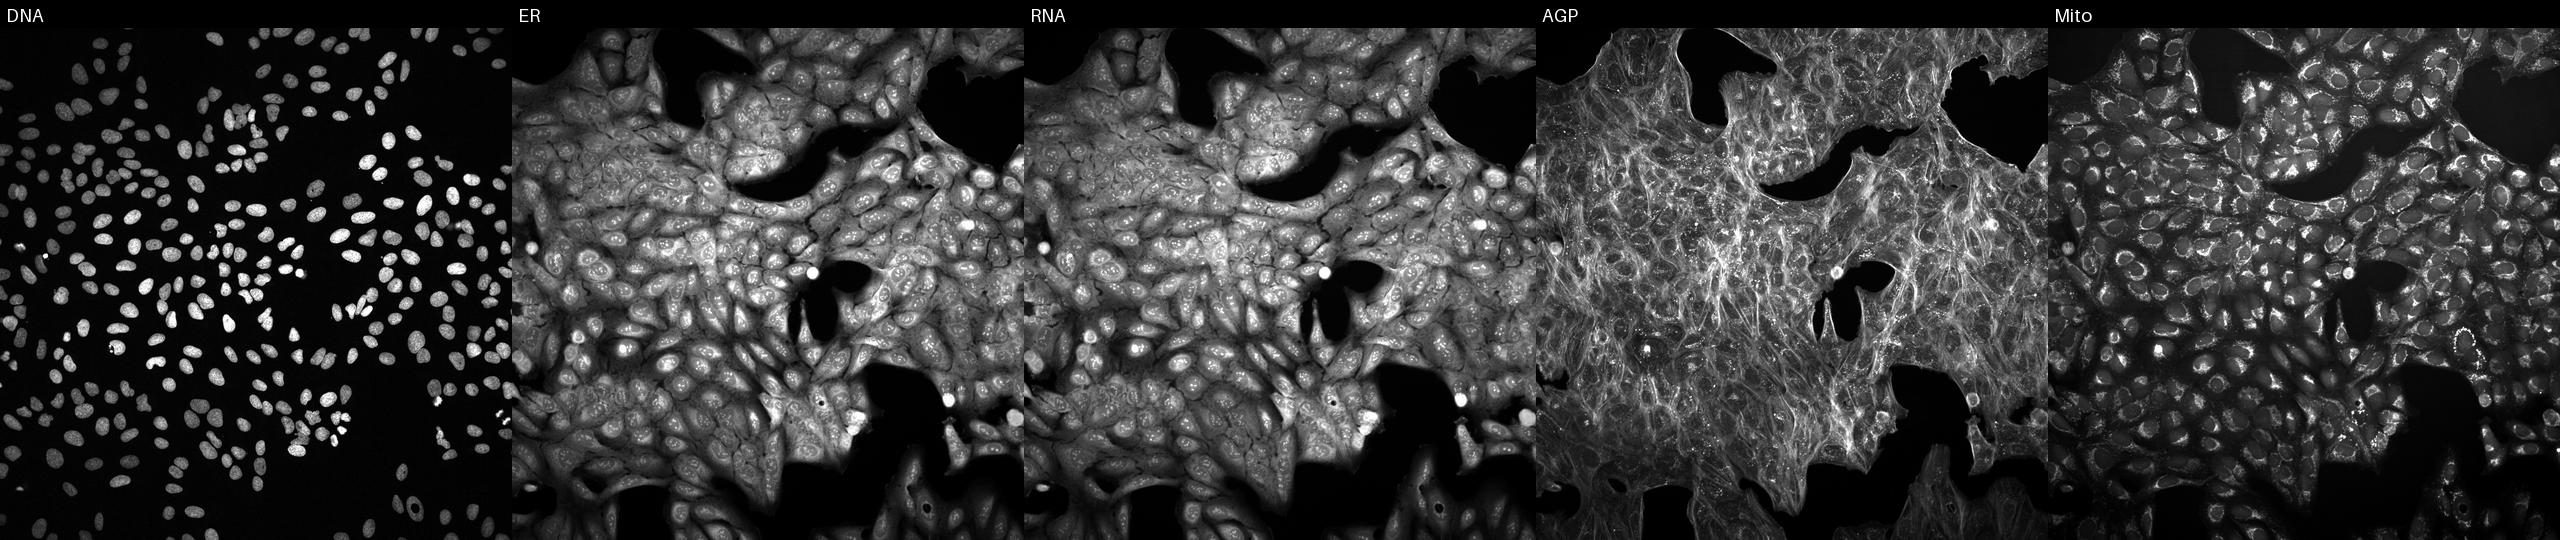
Channels (left→right): DNA (nuclei); ER (endoplasmic reticulum); RNA (nucleoli and cytoplasmic RNA); AGP (actin cytoskeleton, Golgi, and plasma membrane); Mito (mitochondria). U2OS osteosarcoma cells treated with a small-molecule compound (InChIKey RDOIQAHITMMDAJ-UHFFFAOYSA-N) (JUMP id JCP2022_077671). Cell Painting assay, JUMP-CP dataset. Source 2, plate 1053597936, well L24.